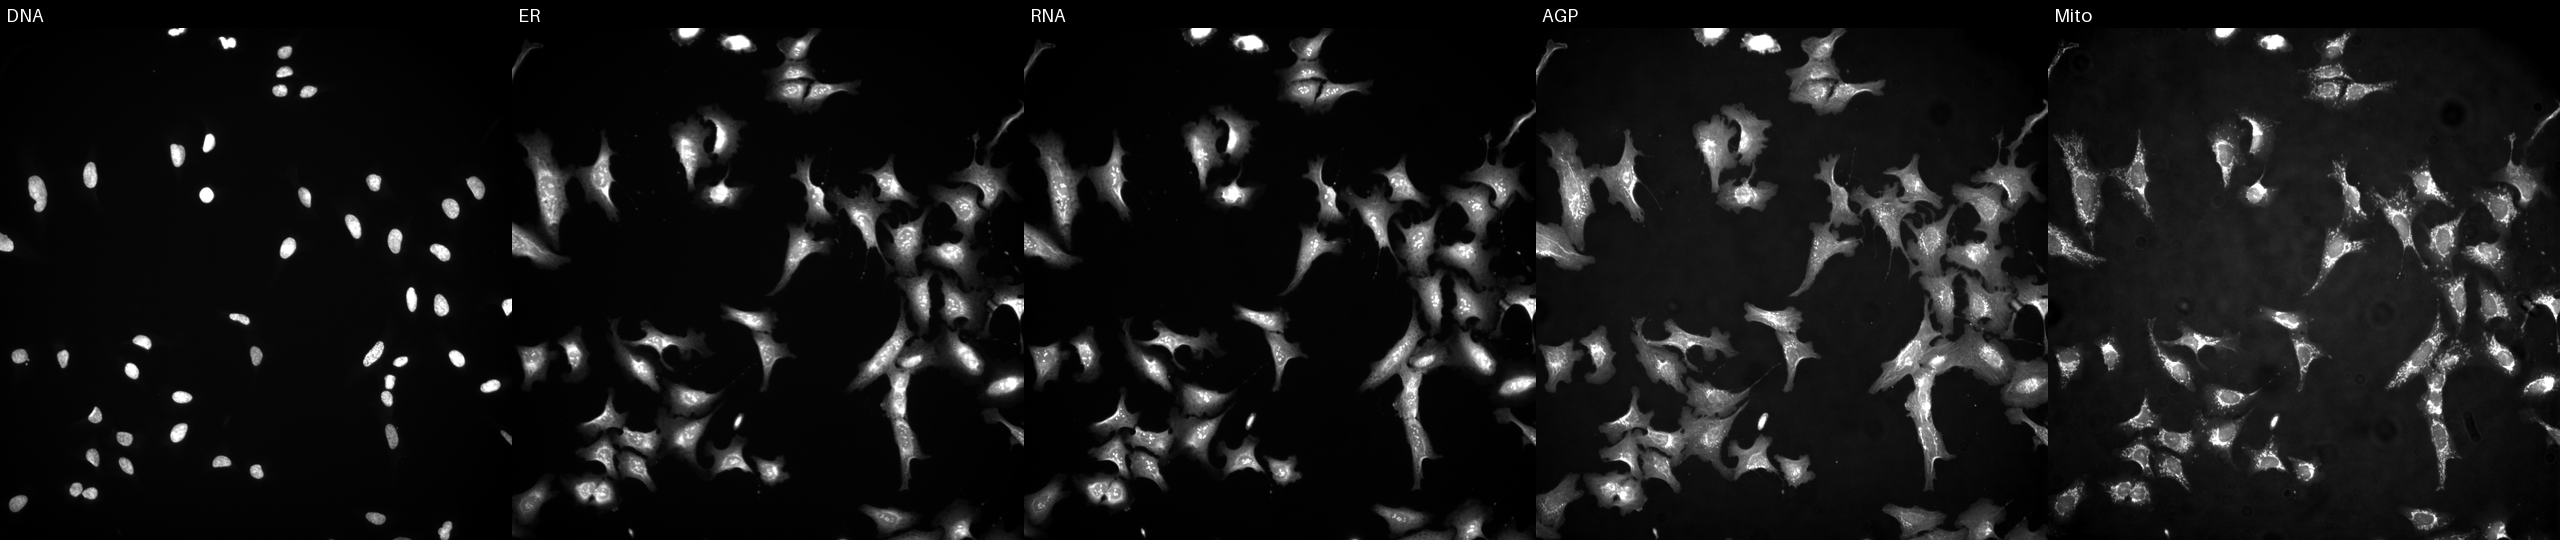
This image strip shows the five Cell Painting channels for a single field of U2OS cells overexpressing KCNQ2 via ORF transduction (JUMP id JCP2022_900845). Panels show, left to right, Hoechst 33342, concanavalin A, SYTO 14, phalloidin and WGA, MitoTracker. Source 4, plate BR00124787, well M05.